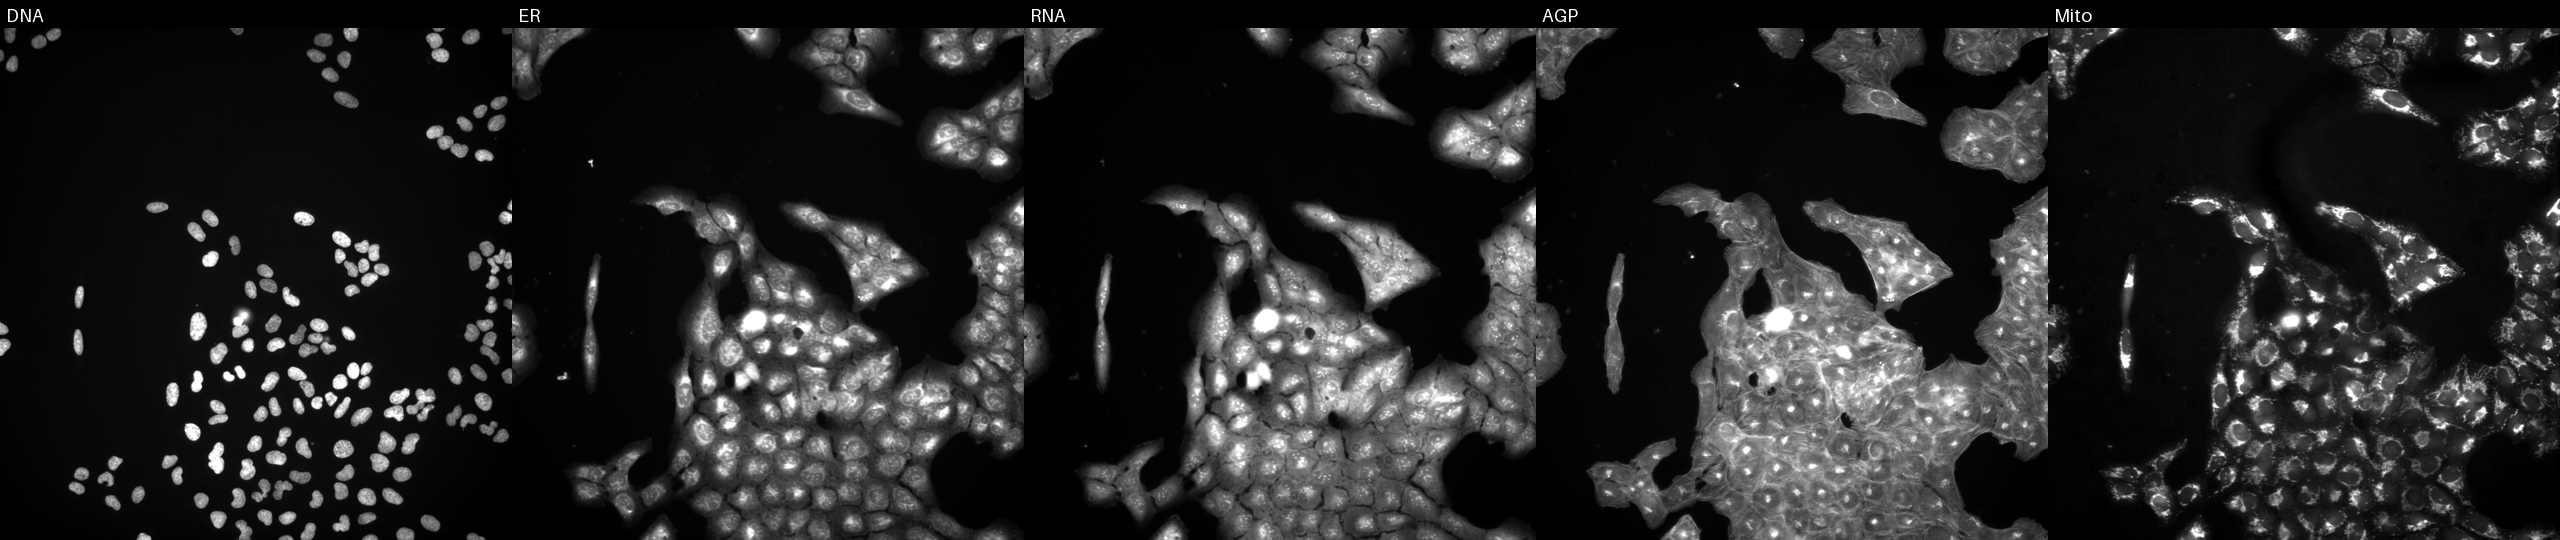
Five-channel Cell Painting image of U2OS cells perturbed with a small-molecule compound (InChIKey QHKYPYXTTXKZST-UHFFFAOYSA-N). From left to right: DNA (nuclei); ER (endoplasmic reticulum); RNA (nucleoli and cytoplasmic RNA); AGP (actin cytoskeleton, Golgi, and plasma membrane); Mito (mitochondria). Source 3, plate JCPQC053, well M12.